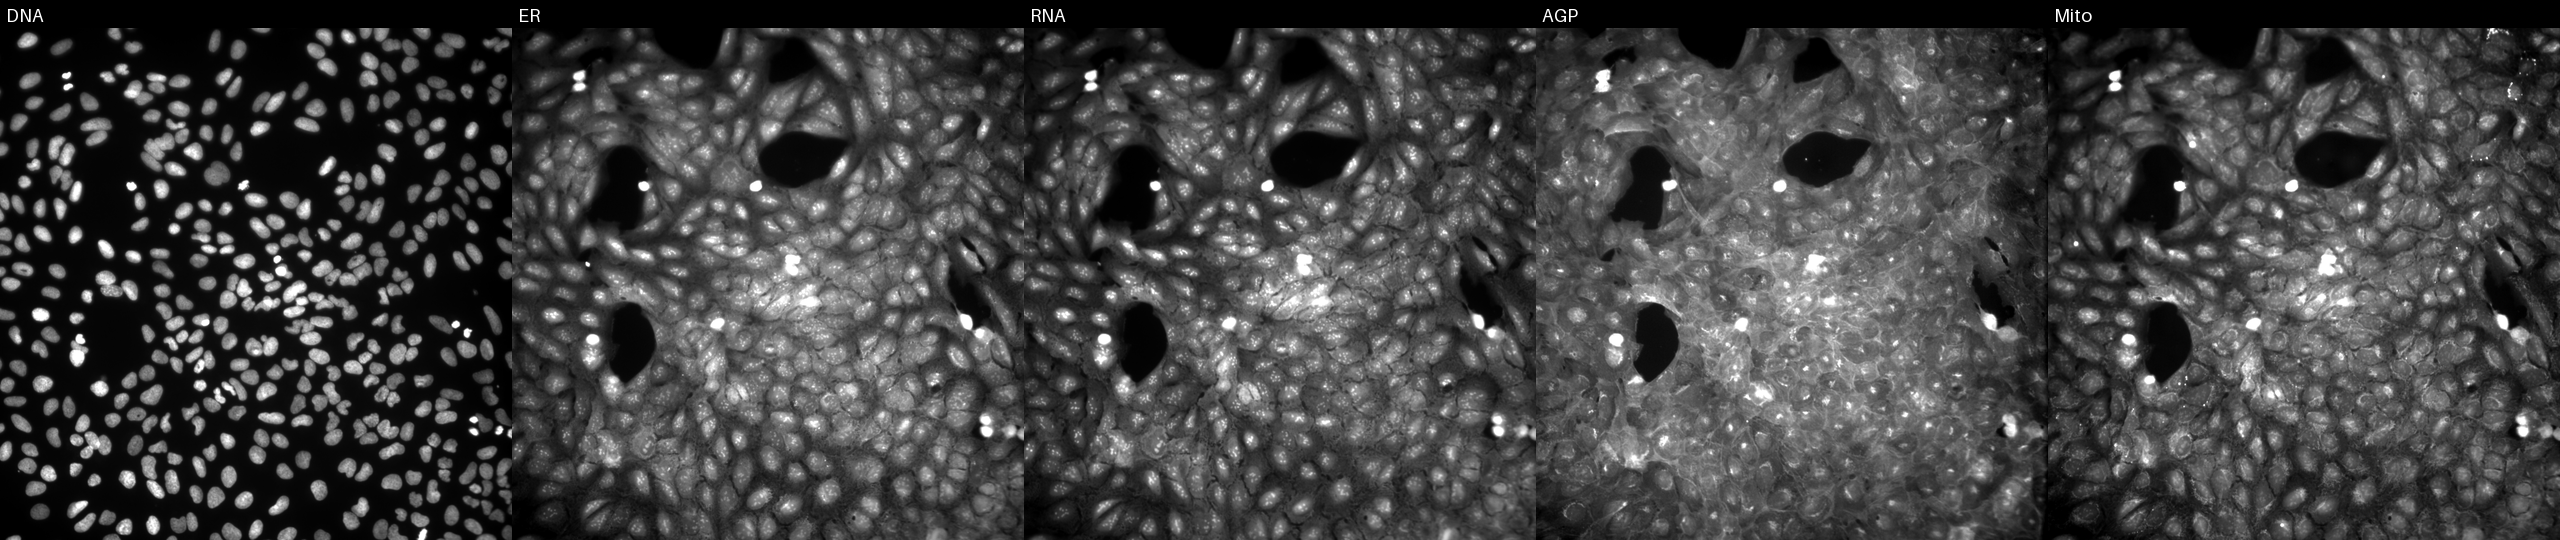
The five panels, left to right, show Hoechst 33342, concanavalin A, SYTO 14, phalloidin and WGA, MitoTracker. U2OS osteosarcoma cells exposed to a small-molecule compound (InChIKey JSPWKXVREJVMOS-UHFFFAOYSA-N) (JUMP id JCP2022_041897). Cell Painting assay, JUMP-CP dataset. Source 9, plate GR00003381, well Z33.